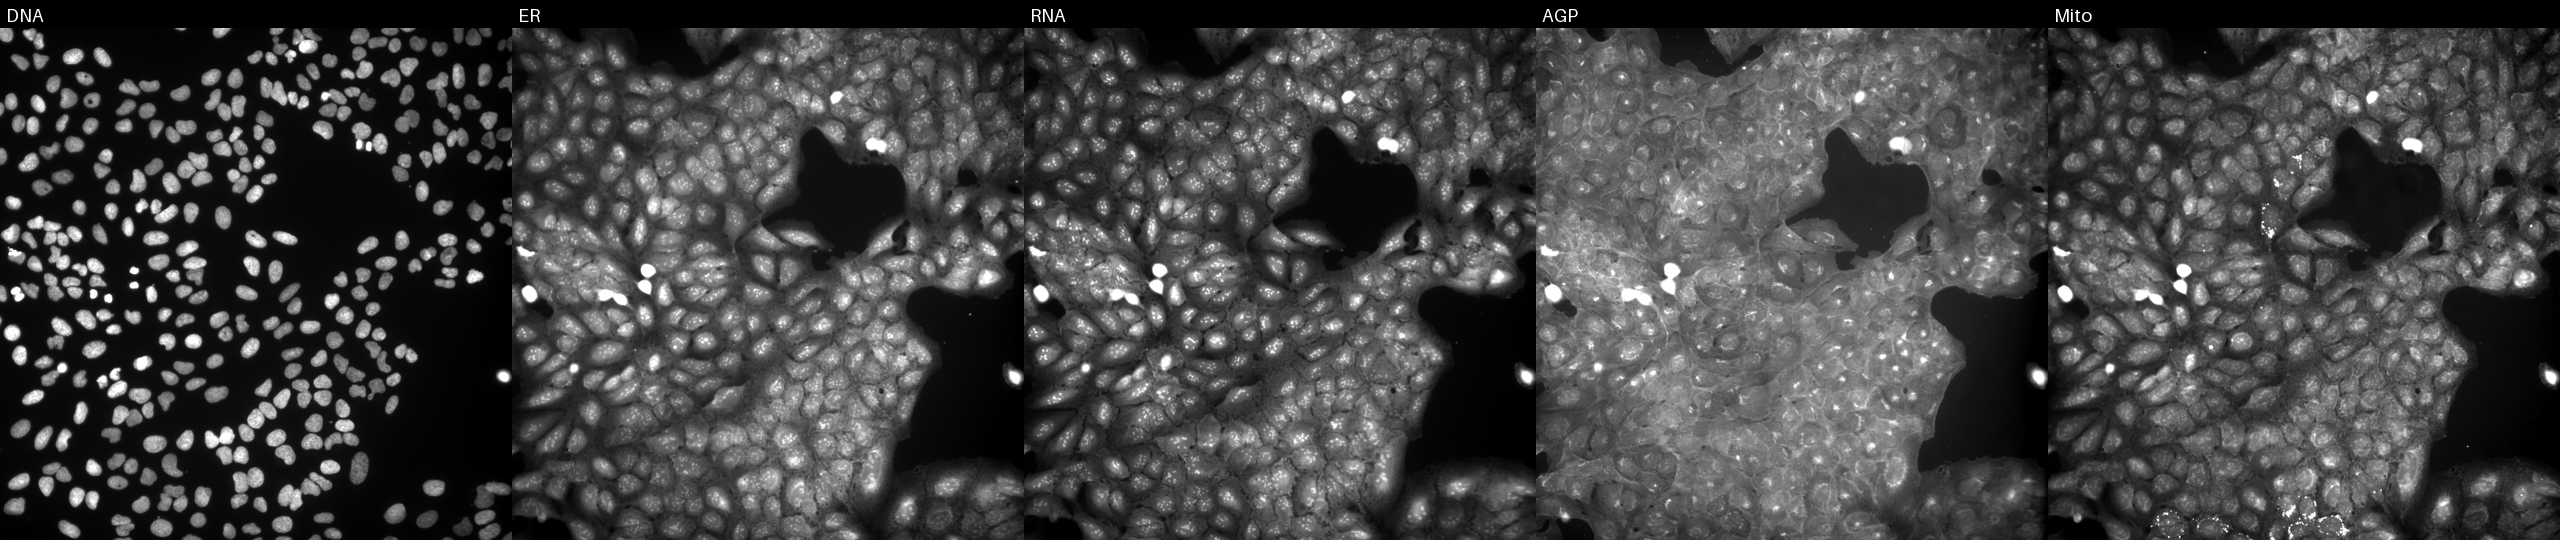
JUMP Cell Painting — COMPOUND plate. U2OS cells perturbed with a small-molecule compound (InChIKey IPLVKLGFQZNJFO-UHFFFAOYSA-N) (JUMP id JCP2022_036554). From left to right: DNA (nuclei); ER (endoplasmic reticulum); RNA (nucleoli and cytoplasmic RNA); AGP (actin cytoskeleton, Golgi, and plasma membrane); Mito (mitochondria).